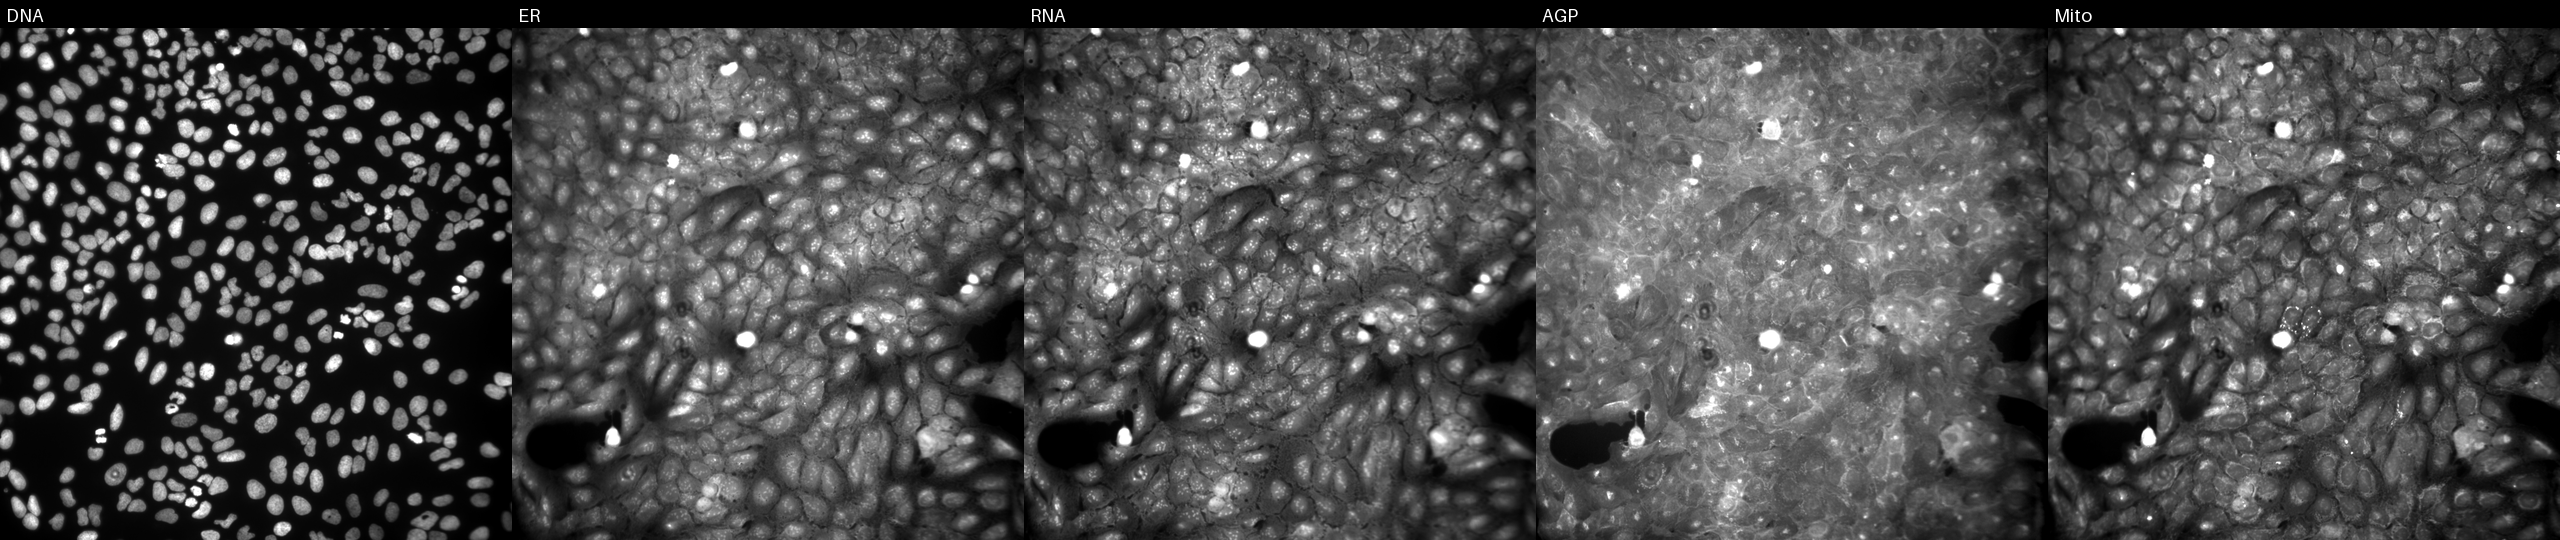
Five-channel Cell Painting image of U2OS cells perturbed with a small-molecule compound (JUMP id JCP2022_030378). Channels (left→right): DNA (nuclei); ER (endoplasmic reticulum); RNA (nucleoli and cytoplasmic RNA); AGP (actin cytoskeleton, Golgi, and plasma membrane); Mito (mitochondria).